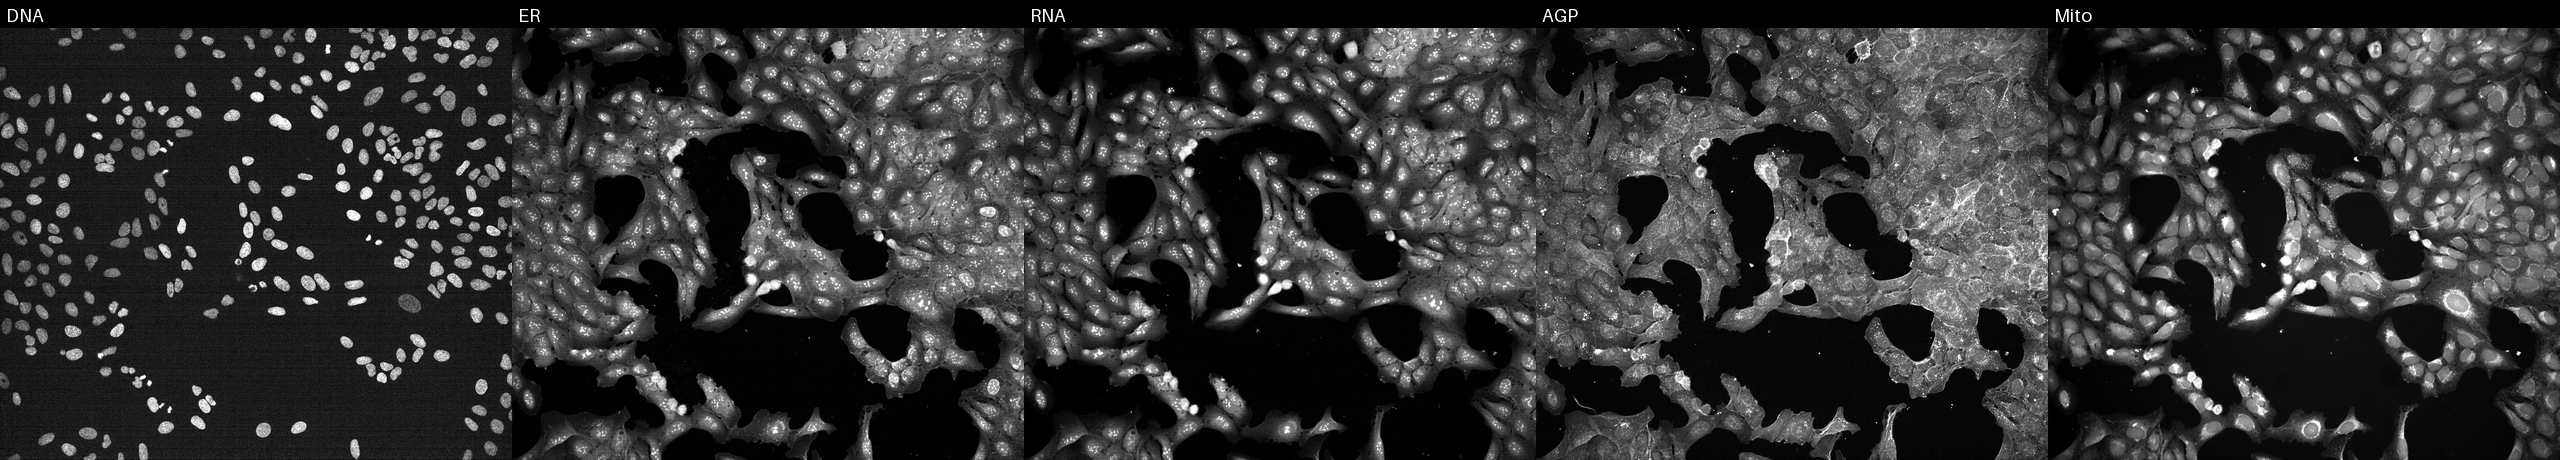
U2OS cells, Cell Painting assay, exposed to a small-molecule compound (InChIKey CXUCKELNYMZTRT-UHFFFAOYSA-N) (JUMP id JCP2022_014114). Panels show, left to right, DNA, ER, RNA, AGP, and Mito. Each panel is percentile-stretched 16-bit fluorescence.